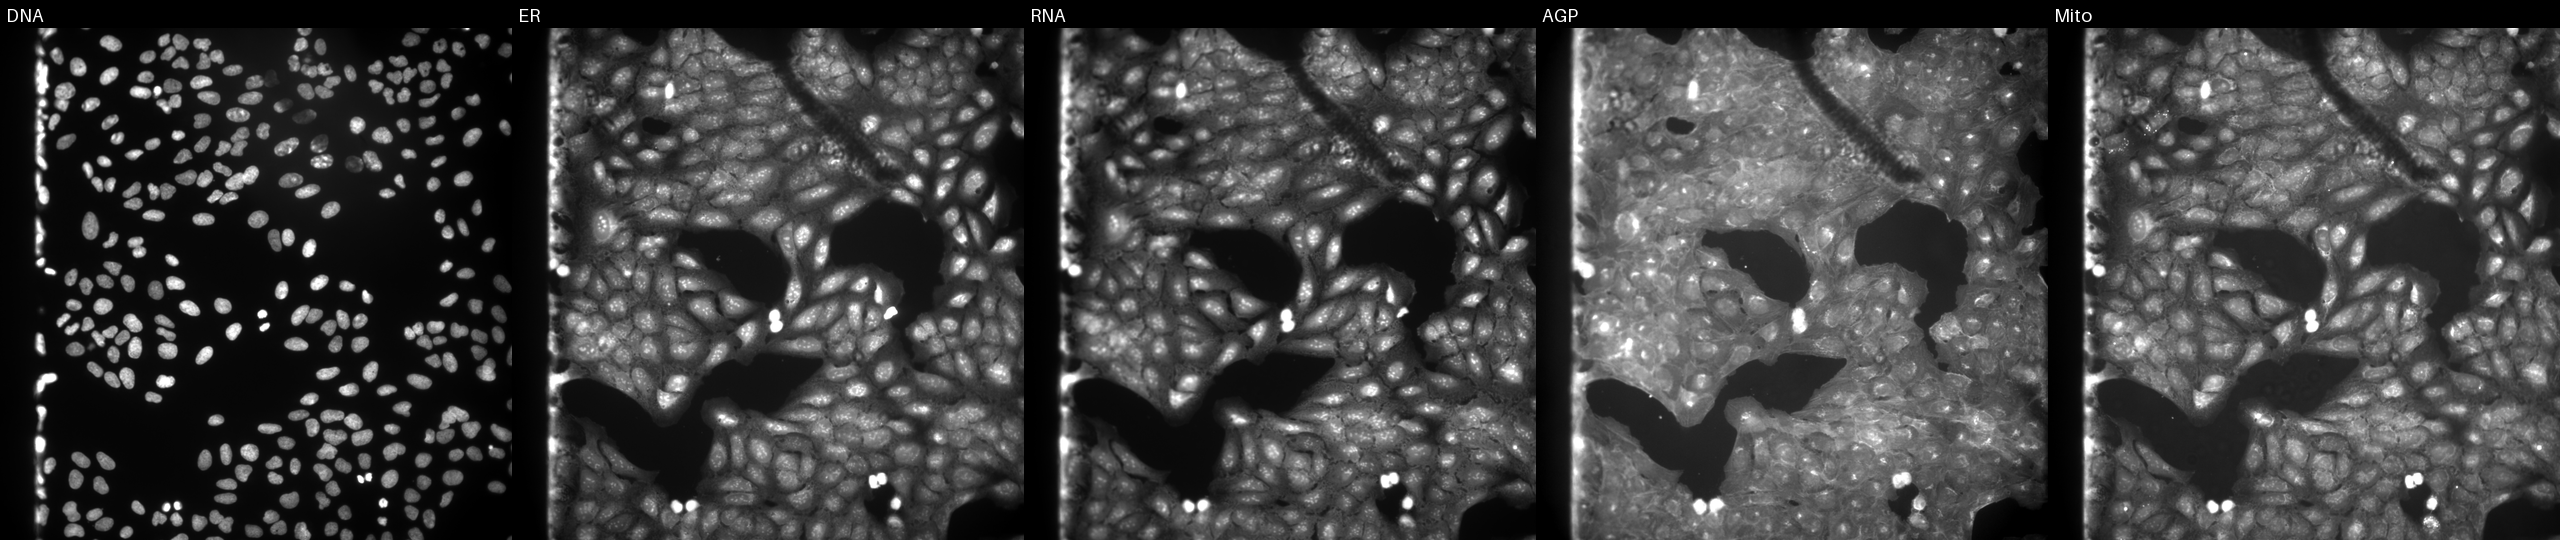
JUMP Cell Painting — COMPOUND plate. U2OS cells perturbed with a small-molecule compound (InChIKey XABDOZJHSHZYRJ-UHFFFAOYSA-N) (JUMP id JCP2022_102283). Panels show, left to right, DNA (nuclei); ER (endoplasmic reticulum); RNA (nucleoli and cytoplasmic RNA); AGP (actin cytoskeleton, Golgi, and plasma membrane); Mito (mitochondria). Source 9, plate GR00003382, well C06.